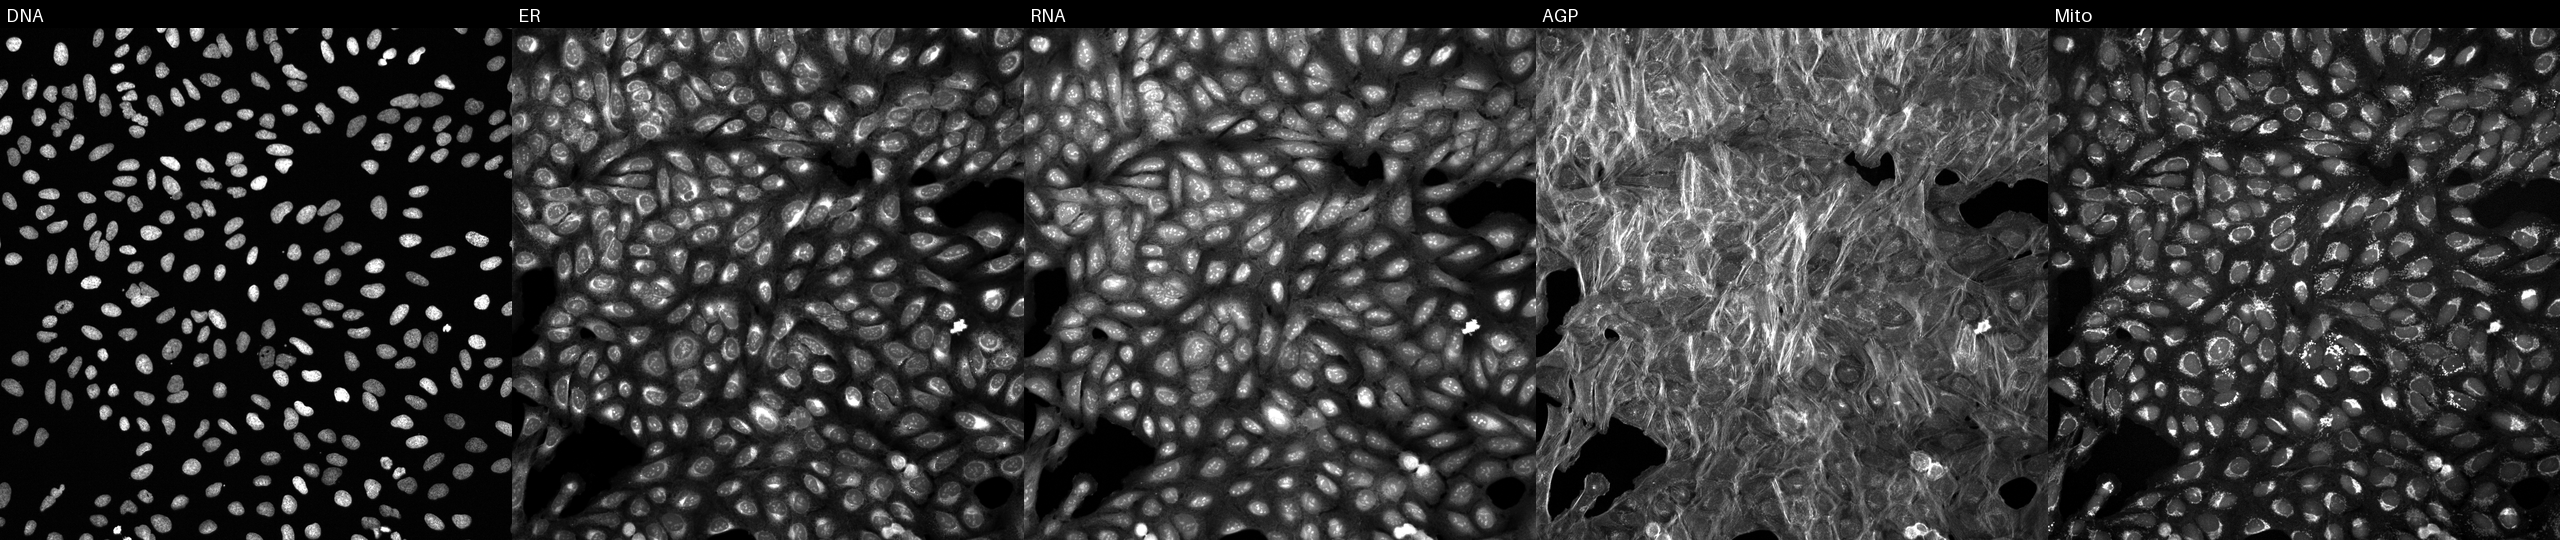
Five-channel Cell Painting image of U2OS cells treated with a small-molecule compound (JUMP id JCP2022_005628). The five panels, left to right, show Hoechst 33342, concanavalin A, SYTO 14, phalloidin and WGA, MitoTracker.